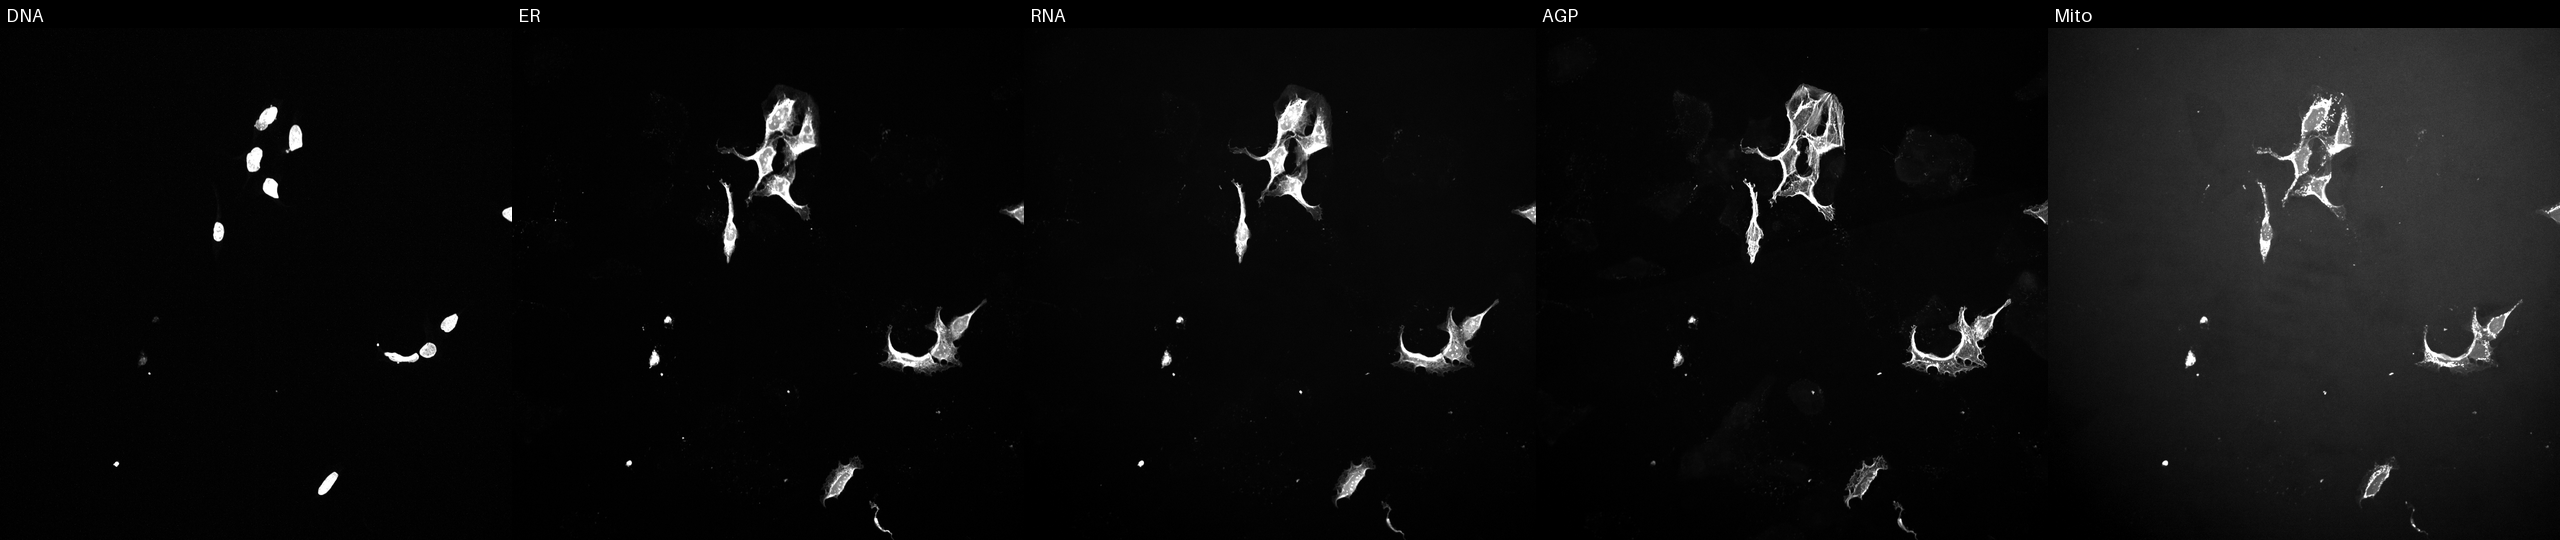
This image strip shows the five Cell Painting channels for a single field of U2OS cells exposed to a small-molecule compound (InChIKey MJSHVHLADKXCML-UHFFFAOYSA-N). The five panels, left to right, show DNA, ER, RNA, AGP, and Mito. Source 10, plate Dest210726-160150, well C11.